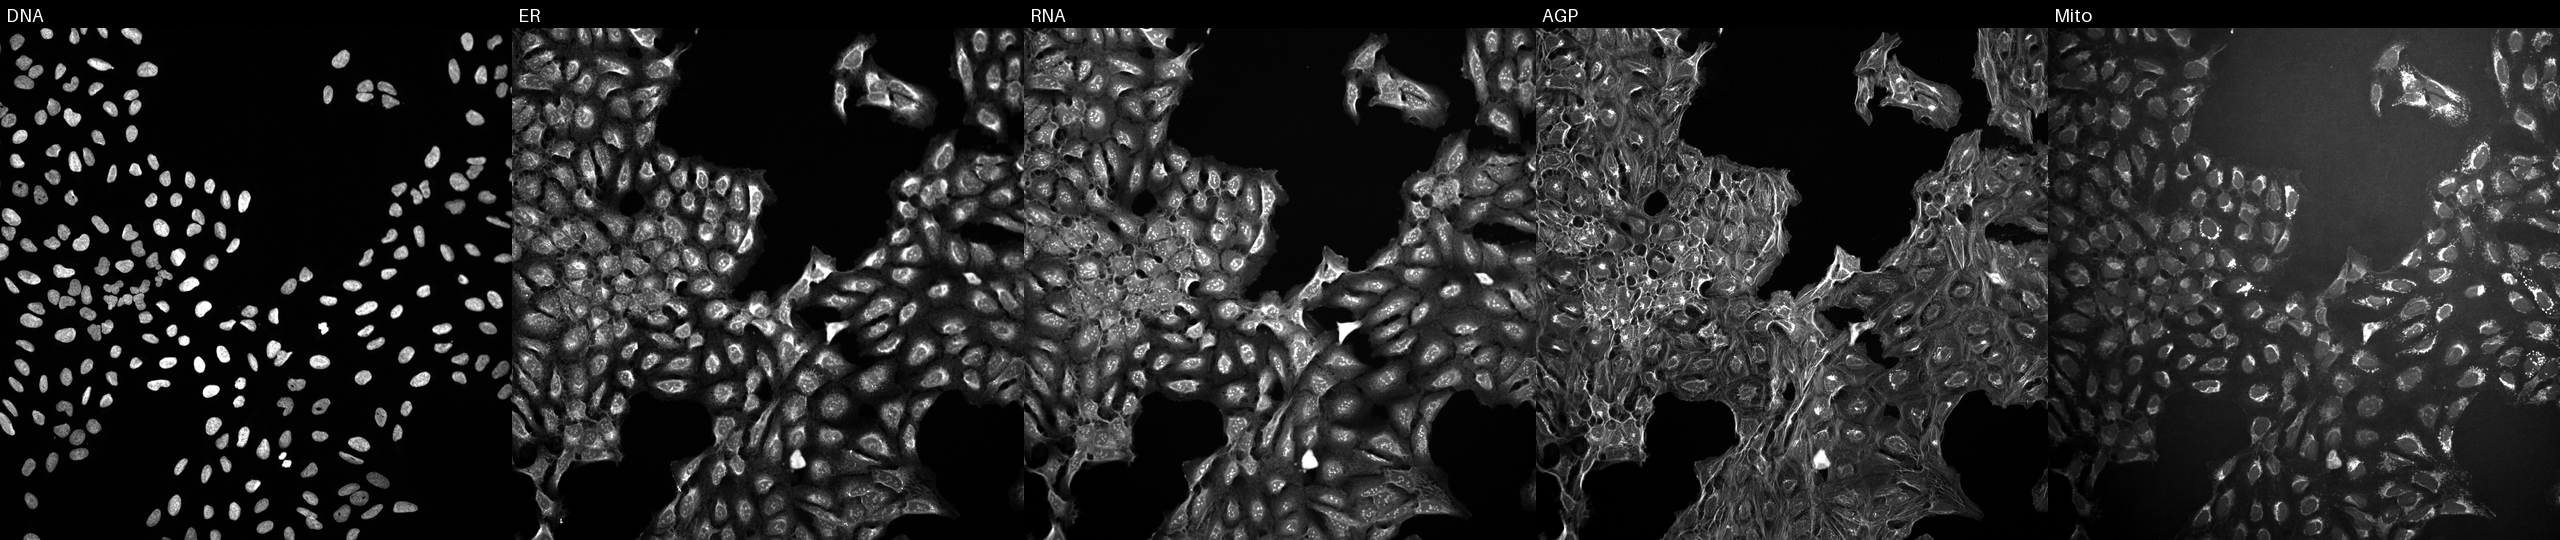
Channels (left→right): DNA (nuclei); ER (endoplasmic reticulum); RNA (nucleoli and cytoplasmic RNA); AGP (actin cytoskeleton, Golgi, and plasma membrane); Mito (mitochondria). U2OS osteosarcoma cells perturbed with a small-molecule compound (InChIKey SDOGHXUBCNFVBH-UHFFFAOYSA-N) [SMILES: COc1ccccc1C(=O)N1CCC(Cc2nncn2C)CC1] (JUMP id JCP2022_082498). Cell Painting assay, JUMP-CP dataset. Source 10, plate Dest210531-152324, well B11.